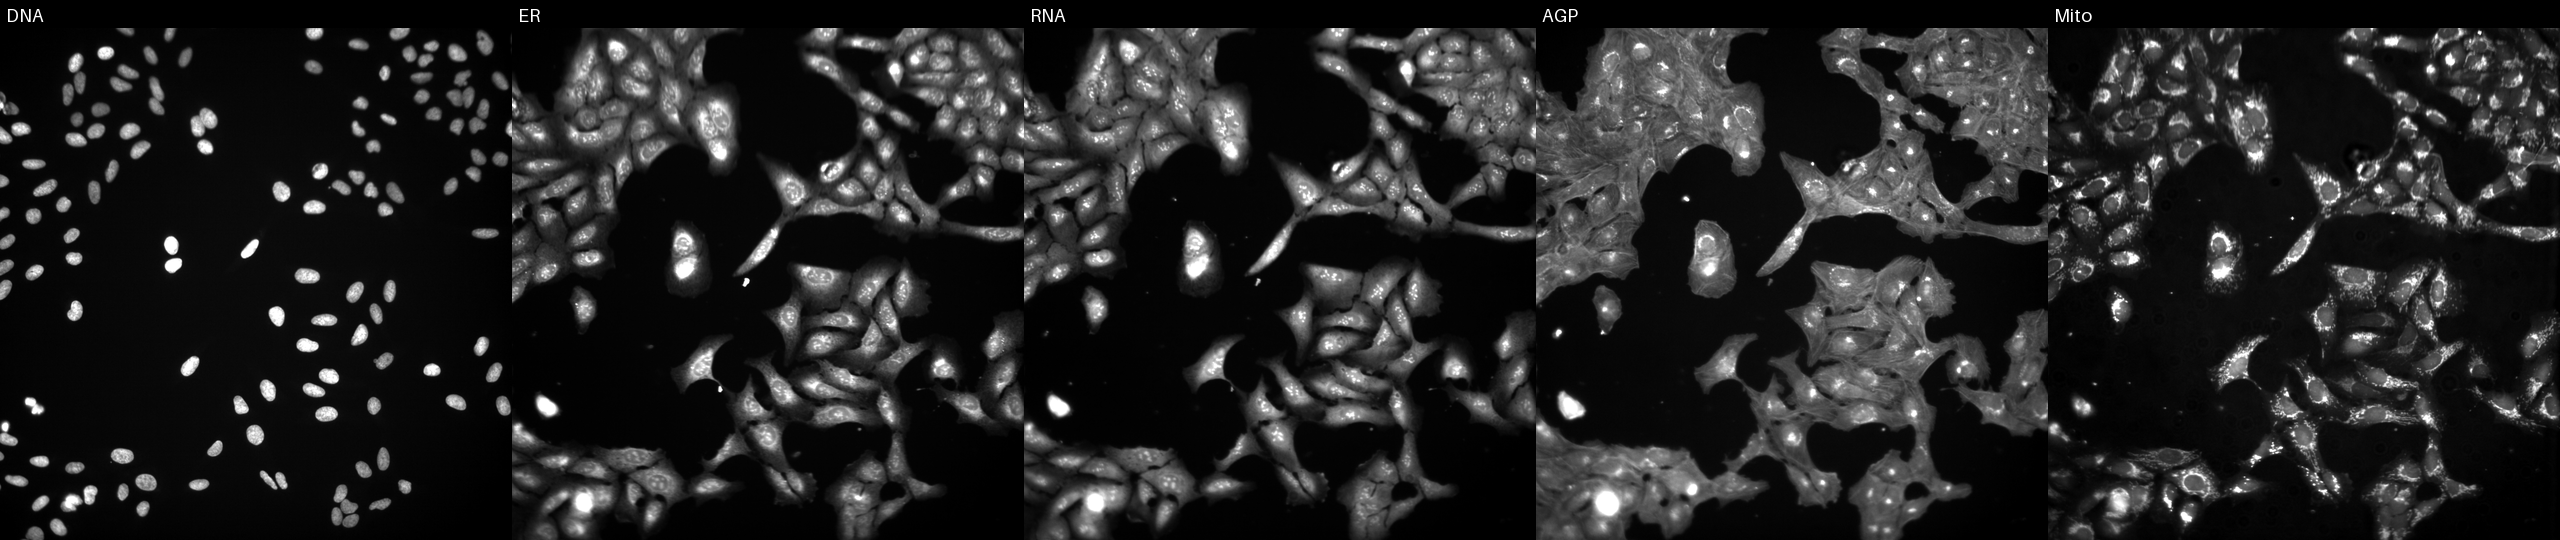
This image strip shows the five Cell Painting channels for a single field of U2OS cells exposed to DMSO alone as a negative control (JUMP id JCP2022_033924). The five panels, left to right, show DNA, ER, RNA, AGP, and Mito. Source 3, plate BR5867a3, well A02.